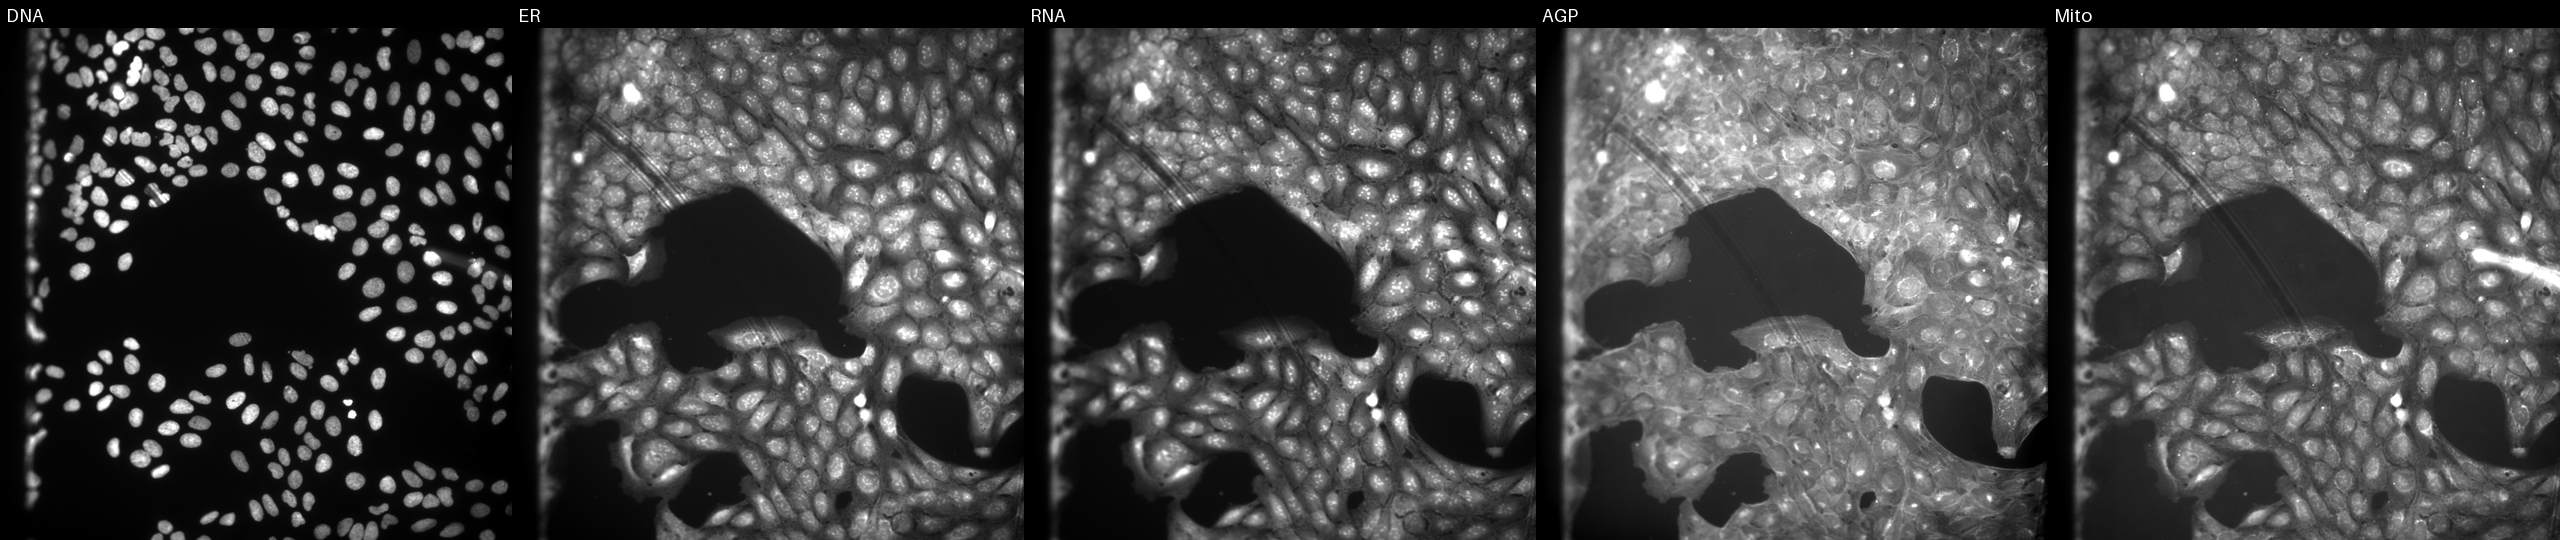
JUMP Cell Painting — COMPOUND plate. U2OS cells treated with a small-molecule compound (InChIKey PTELVEWFKNBSLQ-UHFFFAOYSA-N) (JUMP id JCP2022_070786). Panels show, left to right, Hoechst 33342, concanavalin A, SYTO 14, phalloidin and WGA, MitoTracker. Source 9, plate GR00003382, well A10.